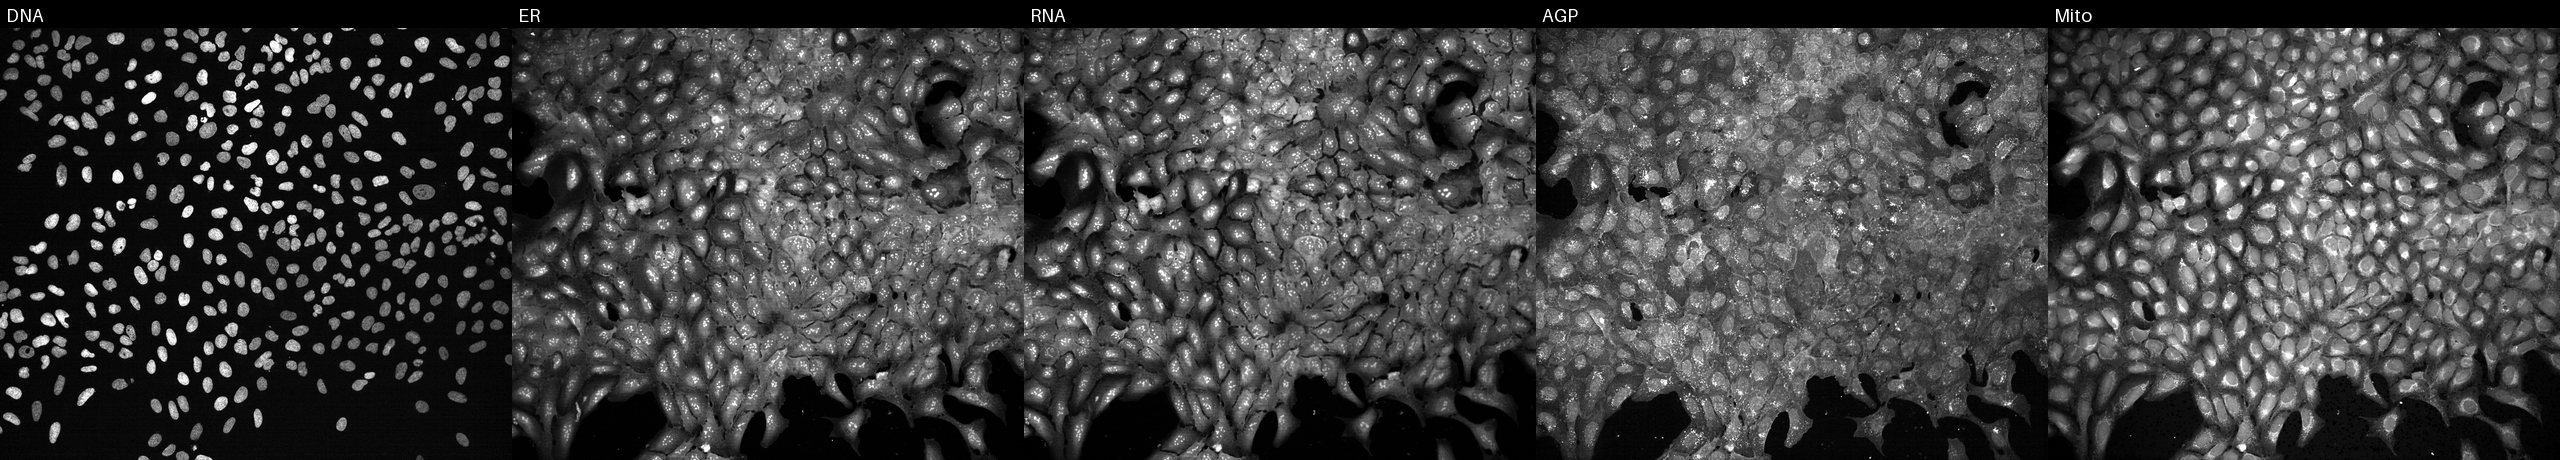
U2OS cells, Cell Painting assay, following CRISPR knockout of CA4 (JUMP id JCP2022_800979). Panels show, left to right, Hoechst 33342, concanavalin A, SYTO 14, phalloidin and WGA, MitoTracker. Each panel is percentile-stretched 16-bit fluorescence. Source 13, plate CP-CC9-R1-02, well H17.